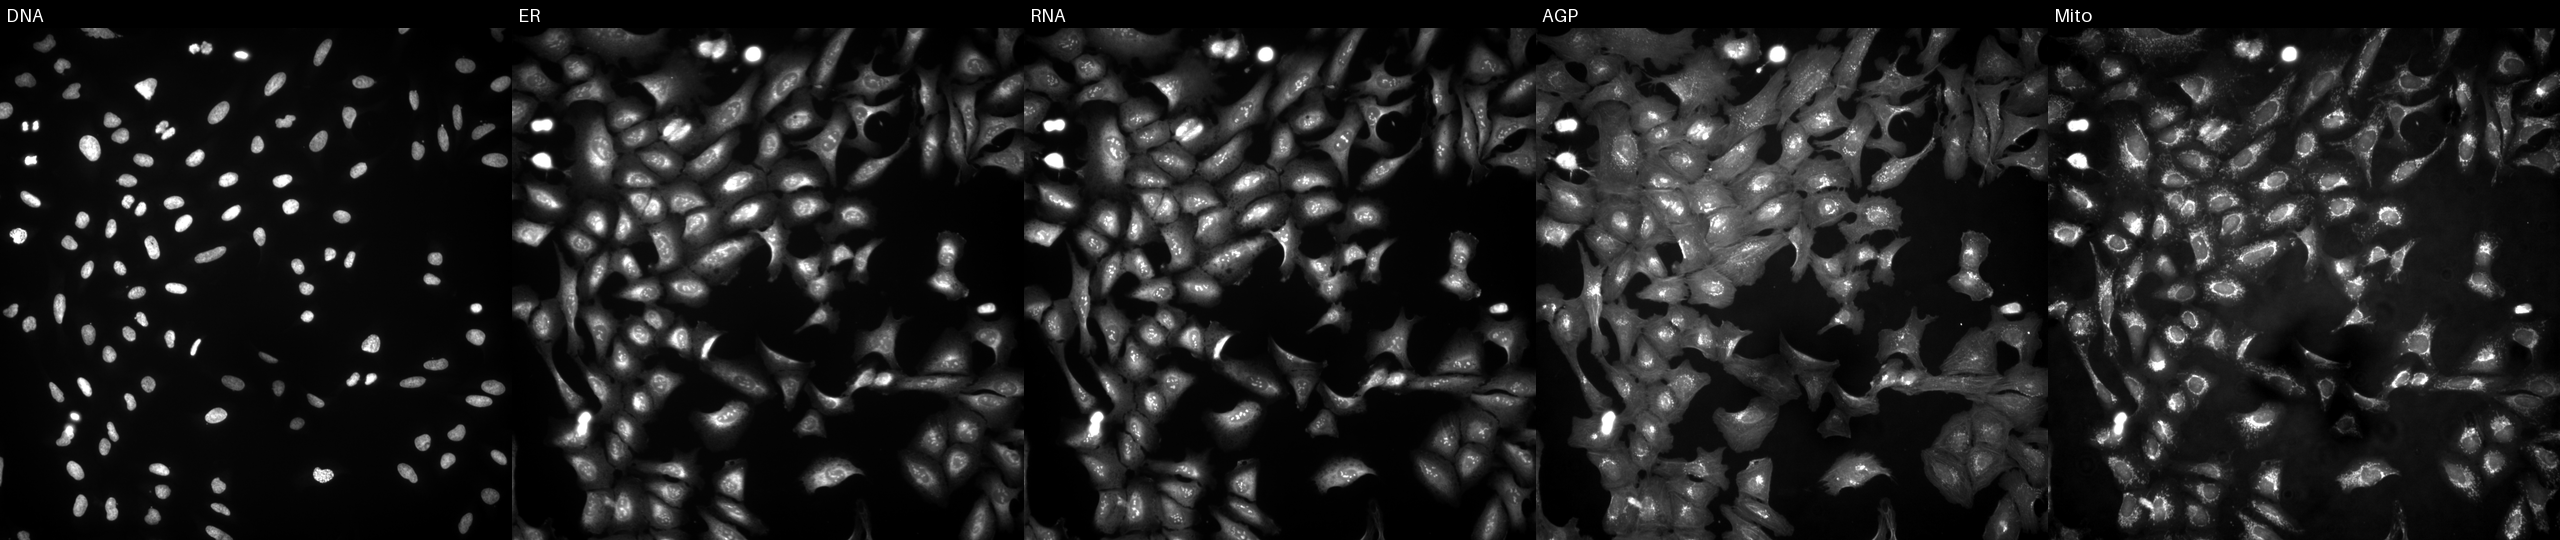
This image strip shows the five Cell Painting channels for a single field of U2OS cells with FAM13A overexpressed (ORF). The five panels, left to right, show Hoechst 33342, concanavalin A, SYTO 14, phalloidin and WGA, MitoTracker. Source 4, plate BR00124790, well F10.